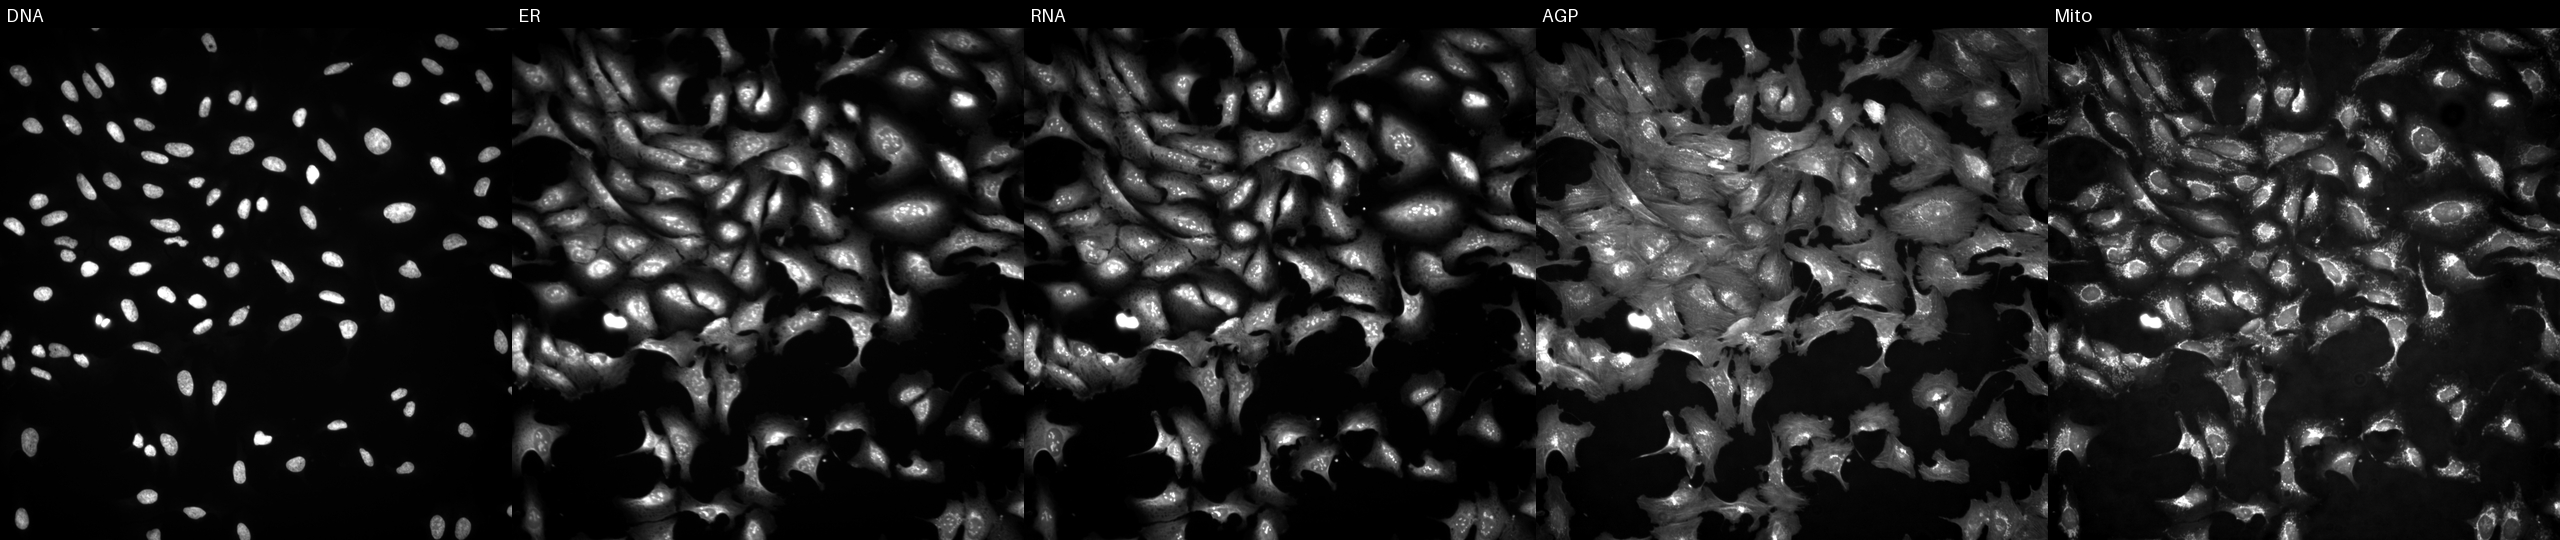
Five-channel Cell Painting image of U2OS cells with AKT2 overexpressed (ORF) (JUMP id JCP2022_900041). The five panels, left to right, show Hoechst 33342, concanavalin A, SYTO 14, phalloidin and WGA, MitoTracker.